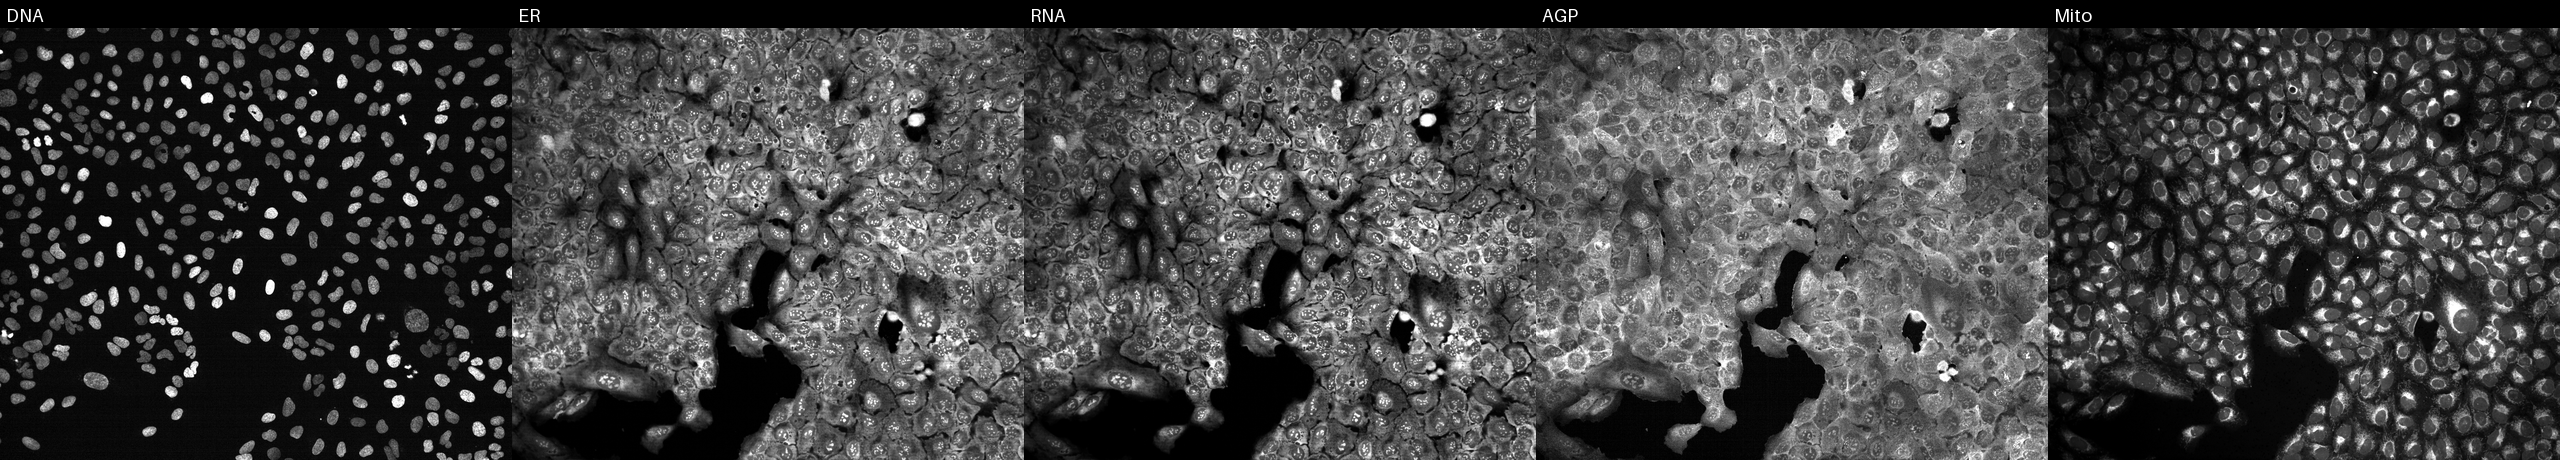
U2OS cells, Cell Painting assay, following CRISPR knockout of AKR1B10 (JUMP id JCP2022_800363). Channels (left→right): DNA, ER, RNA, AGP, and Mito. Each panel is percentile-stretched 16-bit fluorescence. Source 13, plate CP-CC9-R3-02, well C17.